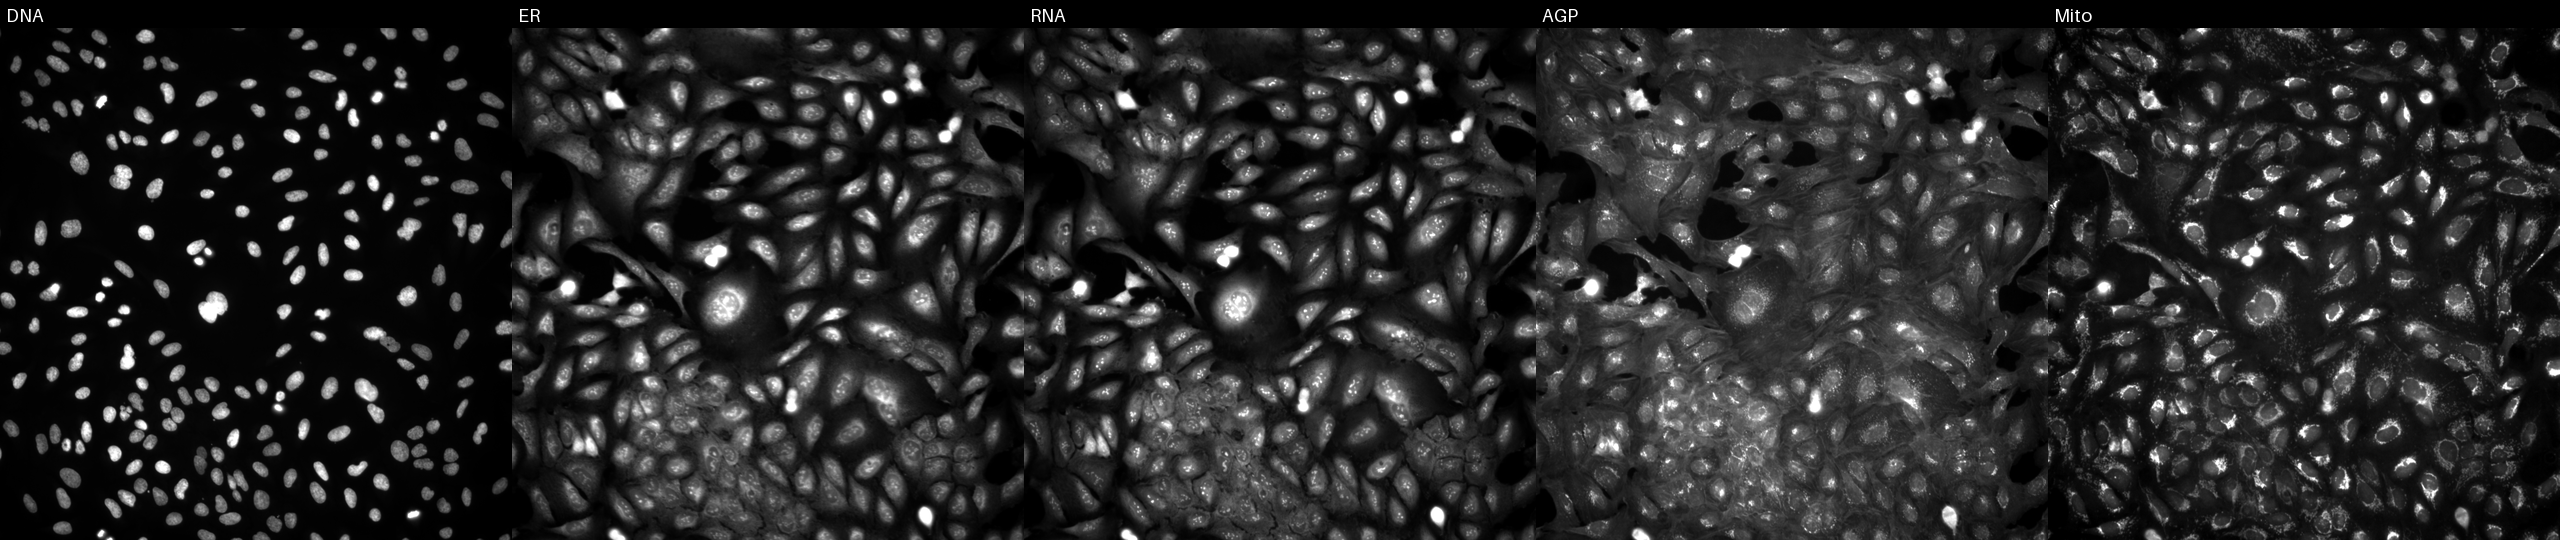
Five-channel Cell Painting image of U2OS cells in an empty control well (no perturbation) (JUMP id JCP2022_999999). Panels show, left to right, DNA (nuclei); ER (endoplasmic reticulum); RNA (nucleoli and cytoplasmic RNA); AGP (actin cytoskeleton, Golgi, and plasma membrane); Mito (mitochondria). Source 4, plate BR00124793, well M11.